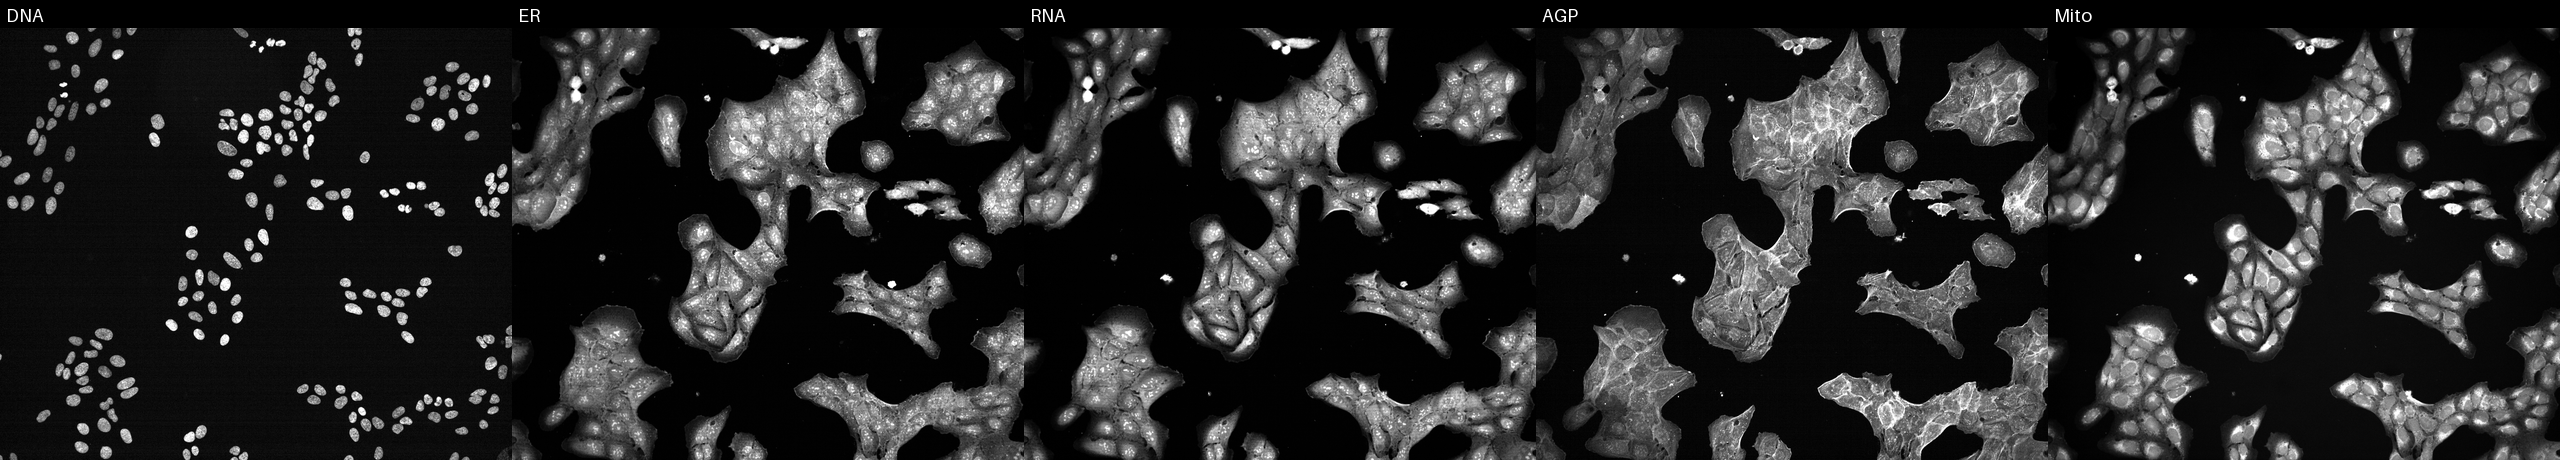
High-content fluorescence microscopy (Cell Painting). Cell line: U2OS. Perturbation: treated with a small-molecule compound (InChIKey LNFZRMDSZJCZTG-UHFFFAOYSA-N) (JUMP id JCP2022_050516). From left to right: DNA, ER, RNA, AGP, and Mito. Source 7, plate CP3-SC1-25, well P23.